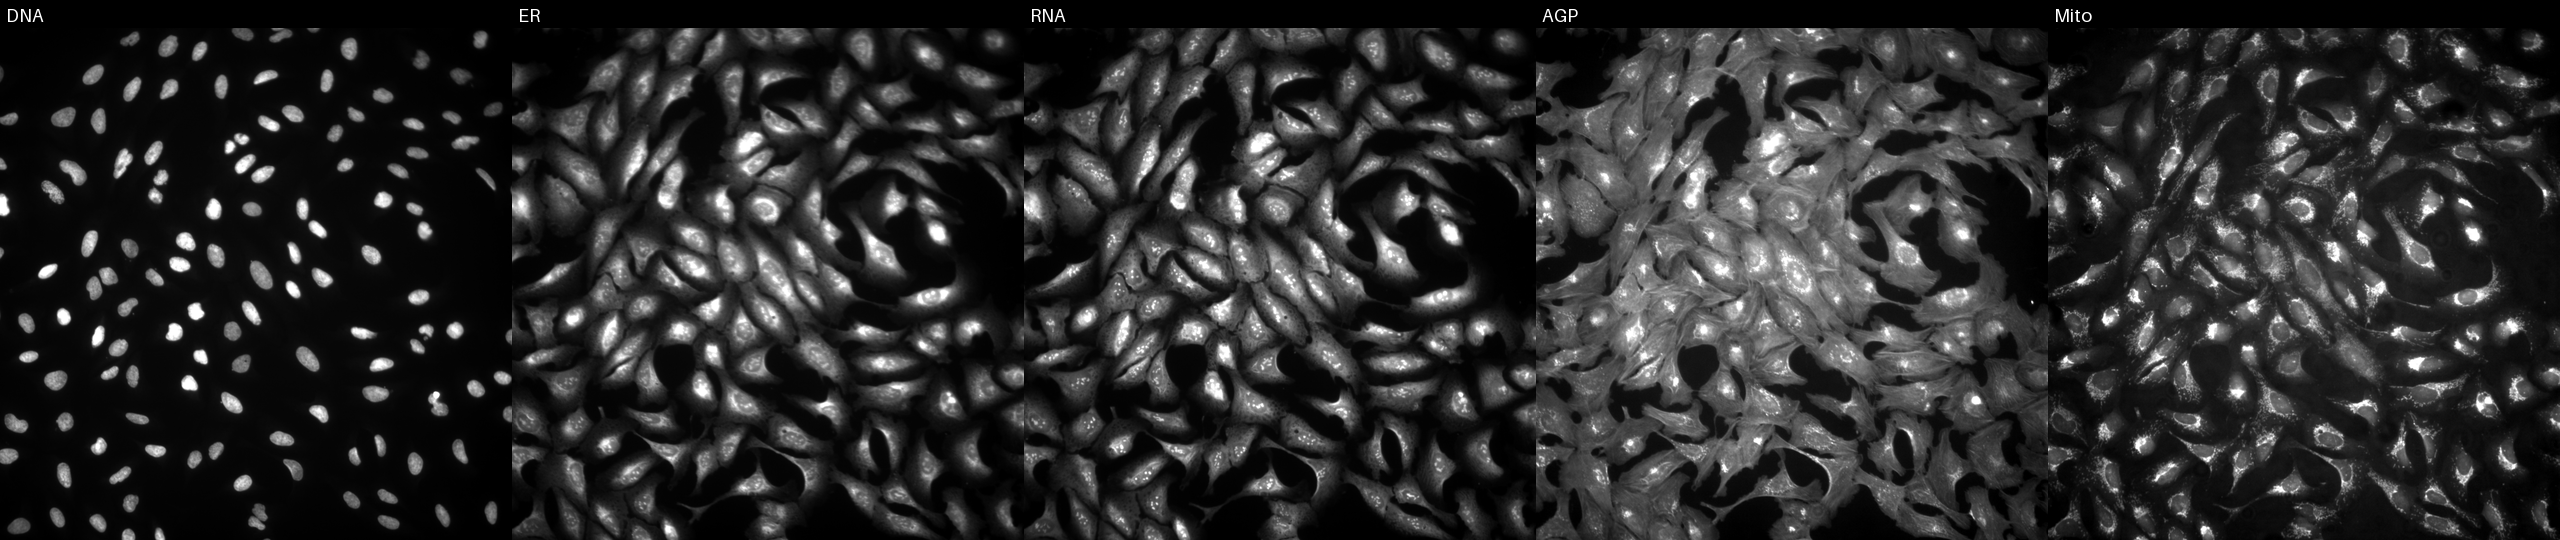
High-content fluorescence microscopy (Cell Painting). Cell line: U2OS. Perturbation: transduced with an ORF construct for F8 (JUMP id JCP2022_900497). Channels (left→right): Hoechst 33342, concanavalin A, SYTO 14, phalloidin and WGA, MitoTracker.